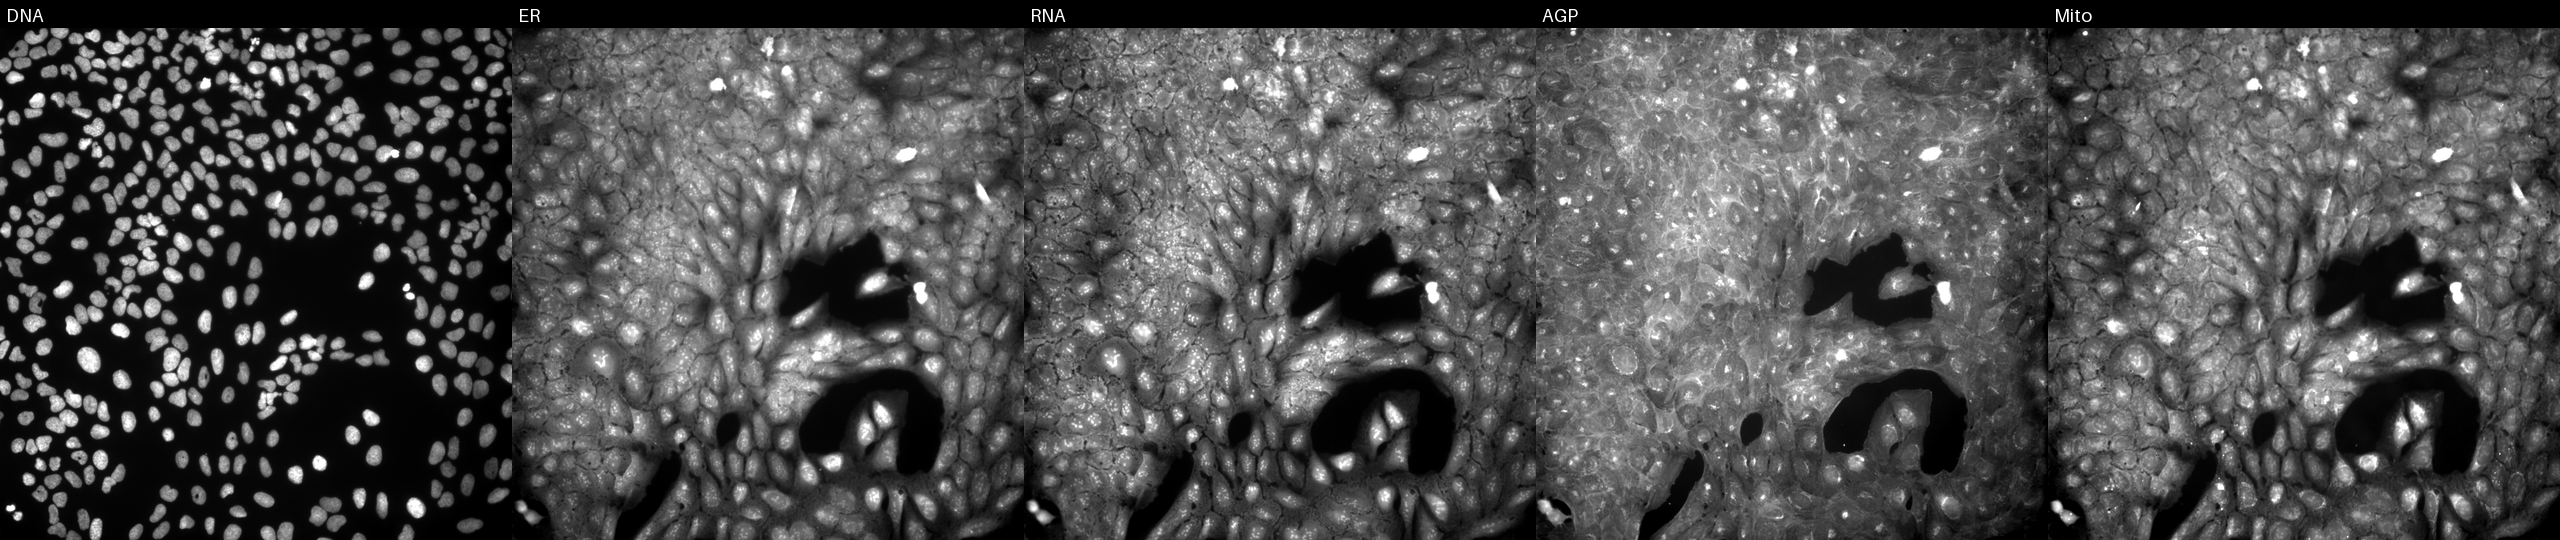
Channels (left→right): DNA (nuclei); ER (endoplasmic reticulum); RNA (nucleoli and cytoplasmic RNA); AGP (actin cytoskeleton, Golgi, and plasma membrane); Mito (mitochondria). U2OS osteosarcoma cells exposed to the positive-control compound aloxistatin (JUMP id JCP2022_085227). Cell Painting assay, JUMP-CP dataset.